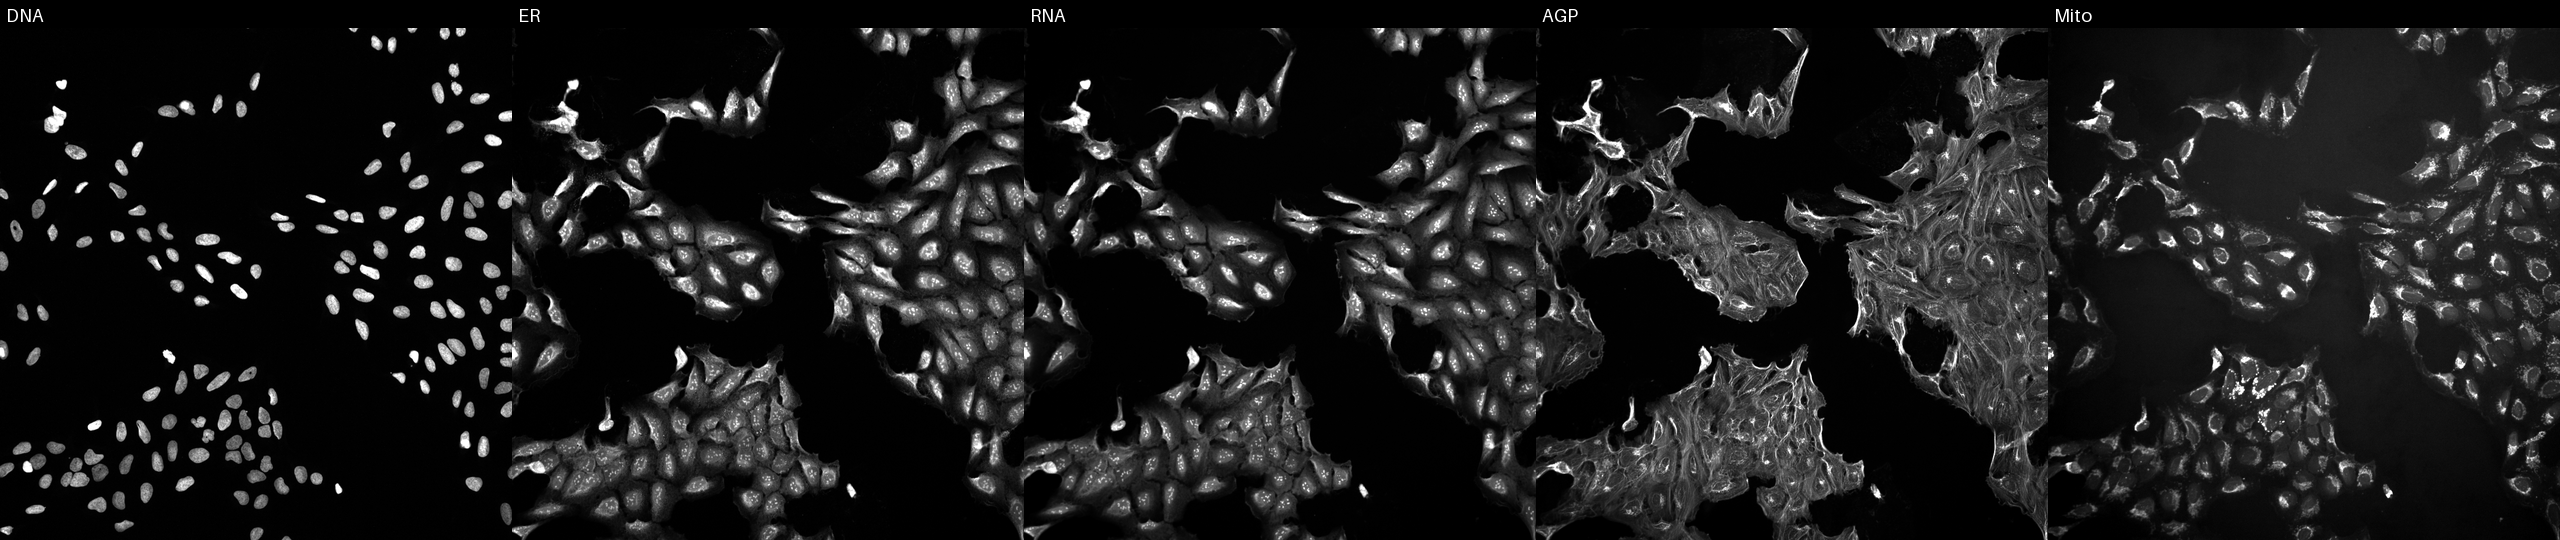
JUMP Cell Painting — TARGET2 plate. U2OS cells exposed to DMSO alone as a negative control (JUMP id JCP2022_033924). The five panels, left to right, show Hoechst 33342, concanavalin A, SYTO 14, phalloidin and WGA, MitoTracker. Source 10, plate Dest210726-160150, well G03.